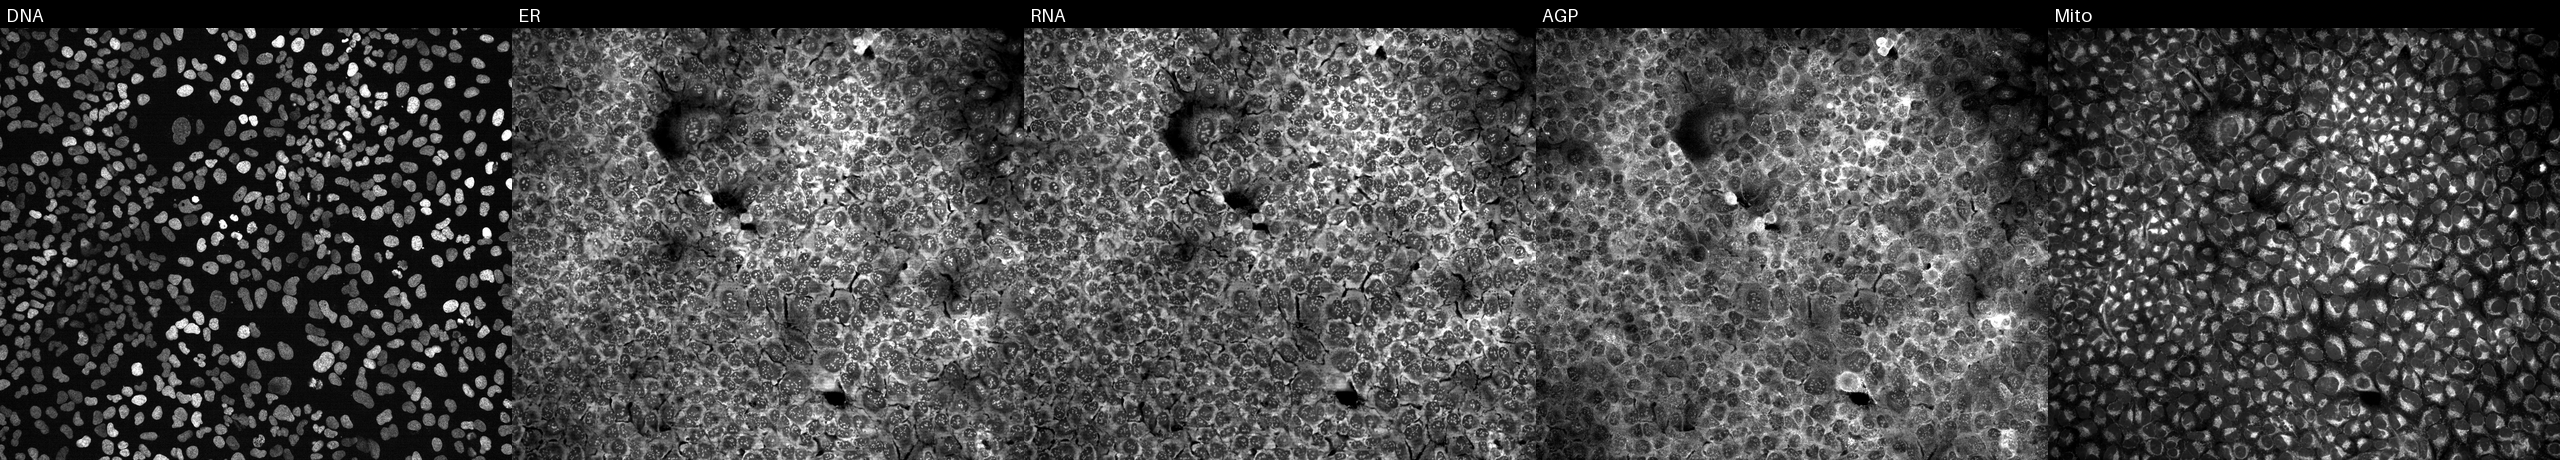
This image strip shows the five Cell Painting channels for a single field of U2OS cells following CRISPR knockout of GLS (JUMP id JCP2022_802736). From left to right: DNA (nuclei); ER (endoplasmic reticulum); RNA (nucleoli and cytoplasmic RNA); AGP (actin cytoskeleton, Golgi, and plasma membrane); Mito (mitochondria).